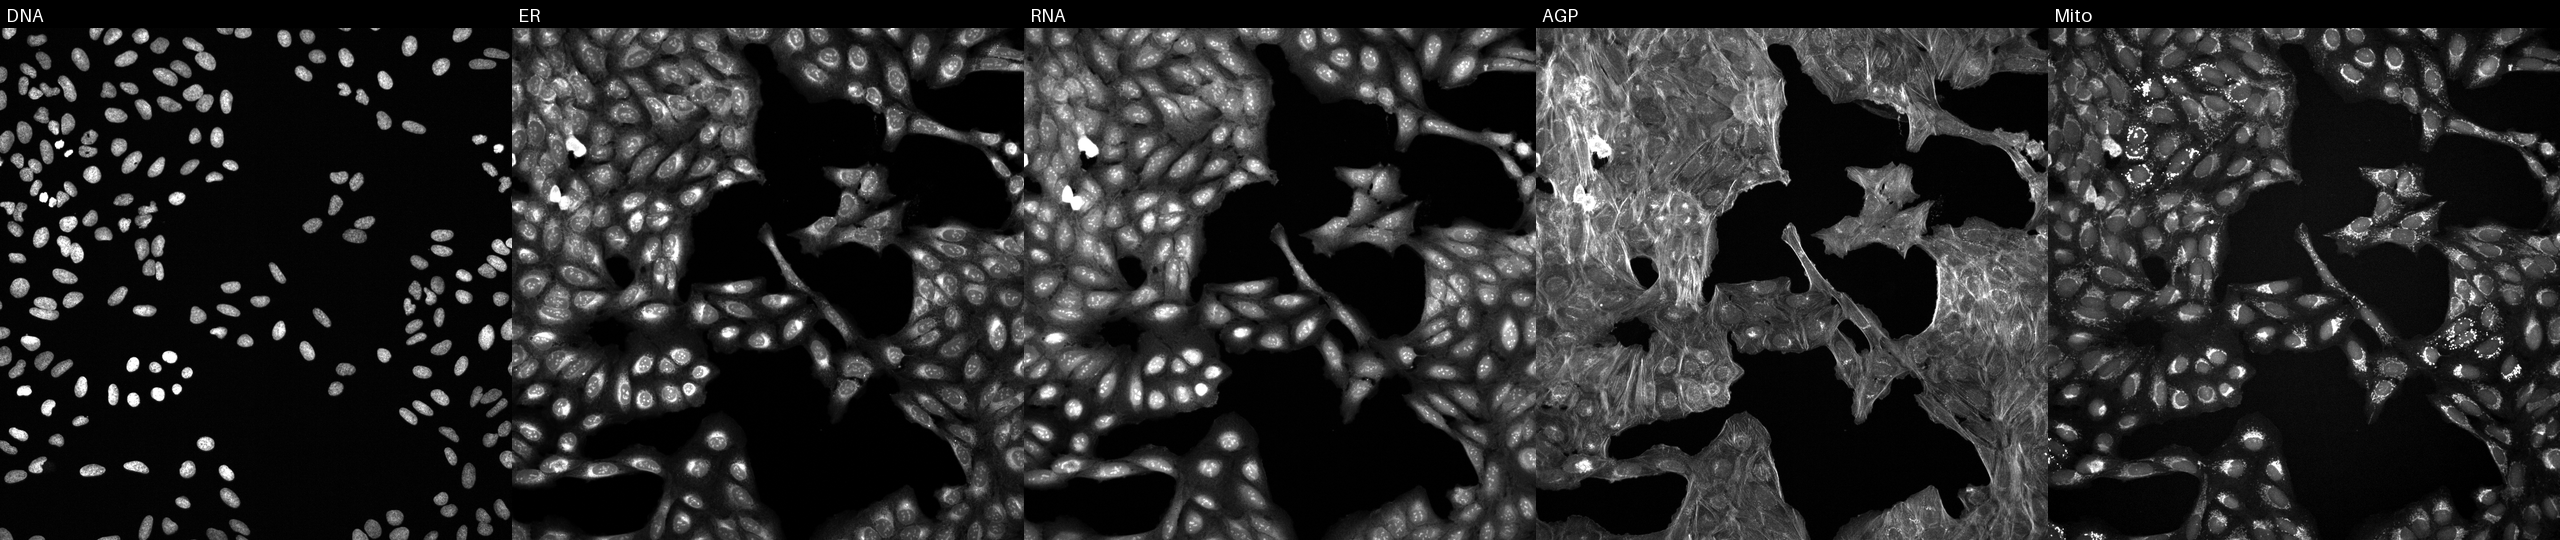
High-content fluorescence microscopy (Cell Painting). Cell line: U2OS. Perturbation: perturbed with a small-molecule compound (InChIKey WDENQIQQYWYTPO-UHFFFAOYSA-N). Channels (left→right): DNA (nuclei); ER (endoplasmic reticulum); RNA (nucleoli and cytoplasmic RNA); AGP (actin cytoskeleton, Golgi, and plasma membrane); Mito (mitochondria). Source 6, plate 110000293093, well P07.